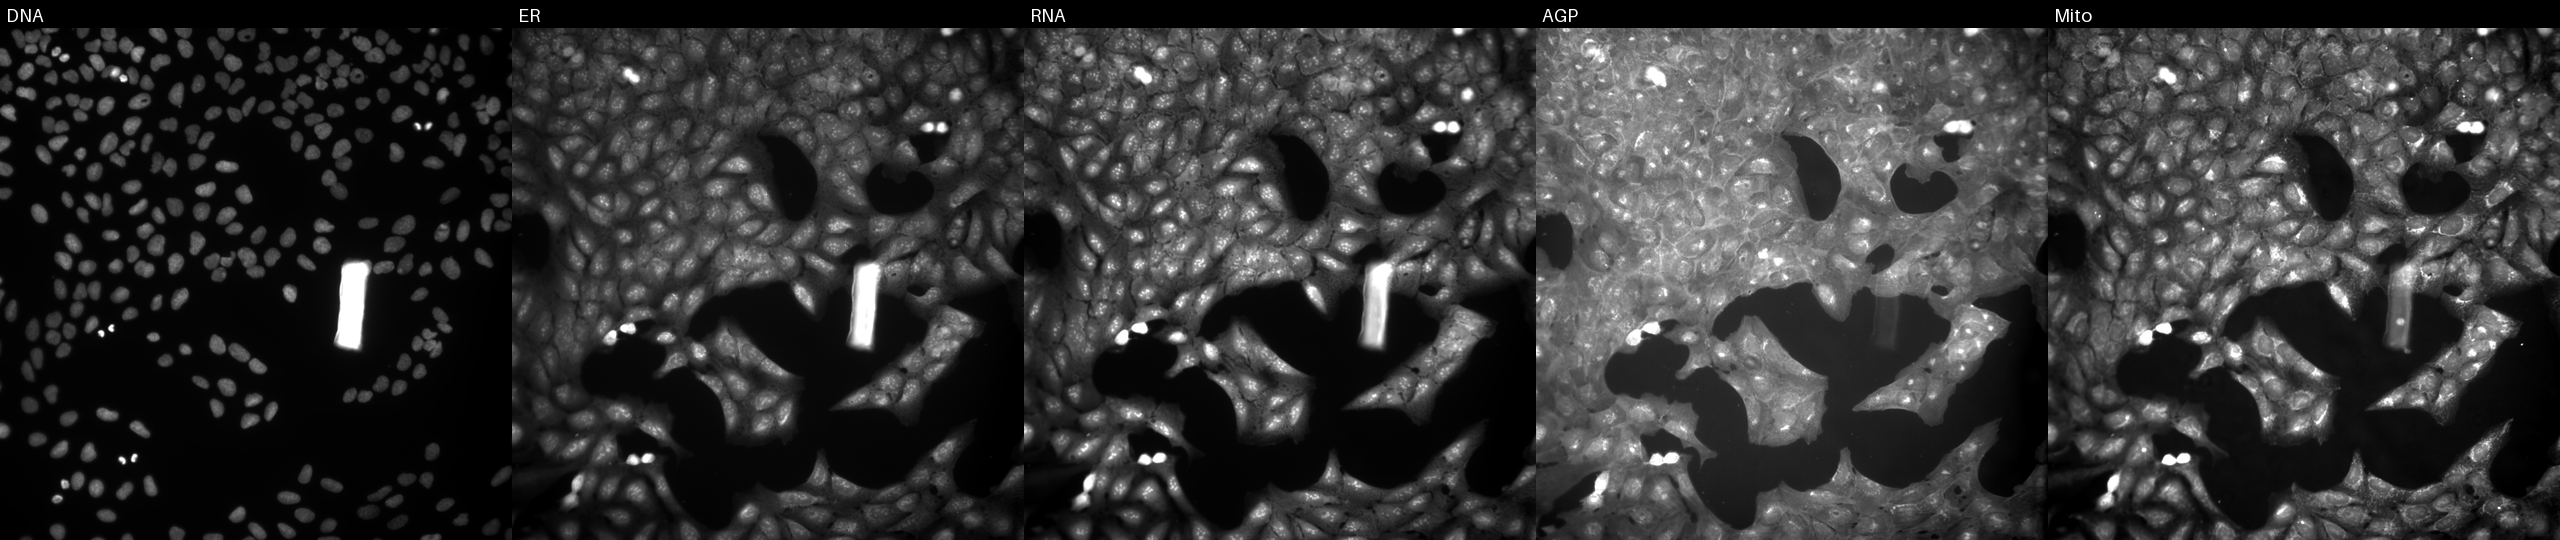
Panels show, left to right, DNA, ER, RNA, AGP, and Mito. U2OS osteosarcoma cells perturbed with a small-molecule compound (InChIKey AFTYRGSRPBTOIY-UHFFFAOYSA-N) (JUMP id JCP2022_001120). Cell Painting assay, JUMP-CP dataset.